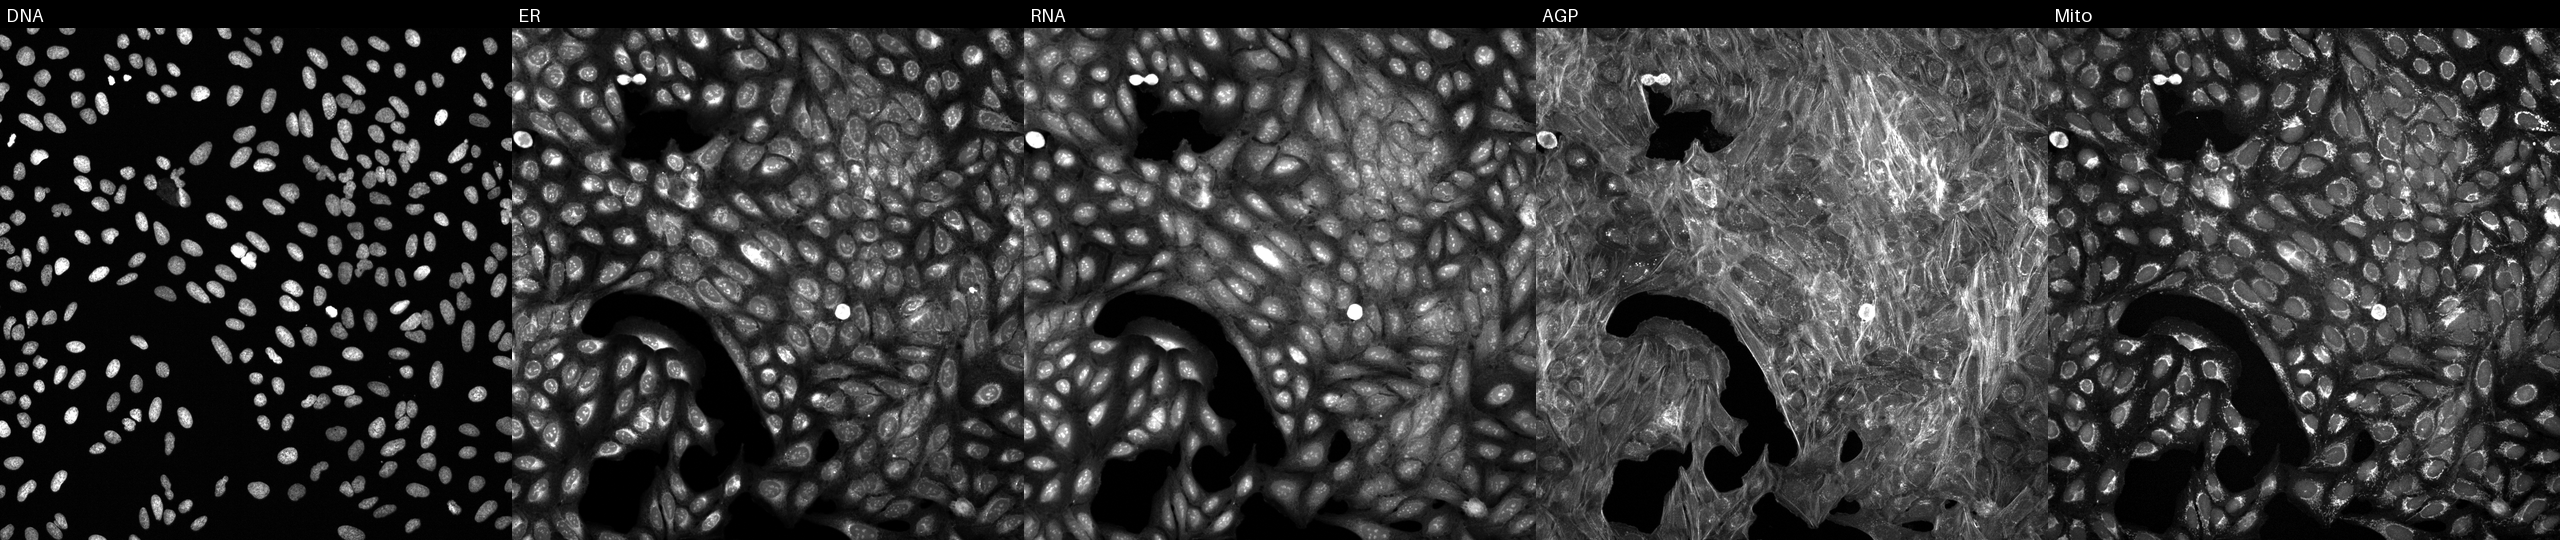
Five-channel Cell Painting image of U2OS cells exposed to a small-molecule compound (InChIKey ZMUSCGJNJYXJBP-UHFFFAOYSA-N) (JUMP id JCP2022_114322). Channels (left→right): Hoechst 33342, concanavalin A, SYTO 14, phalloidin and WGA, MitoTracker.